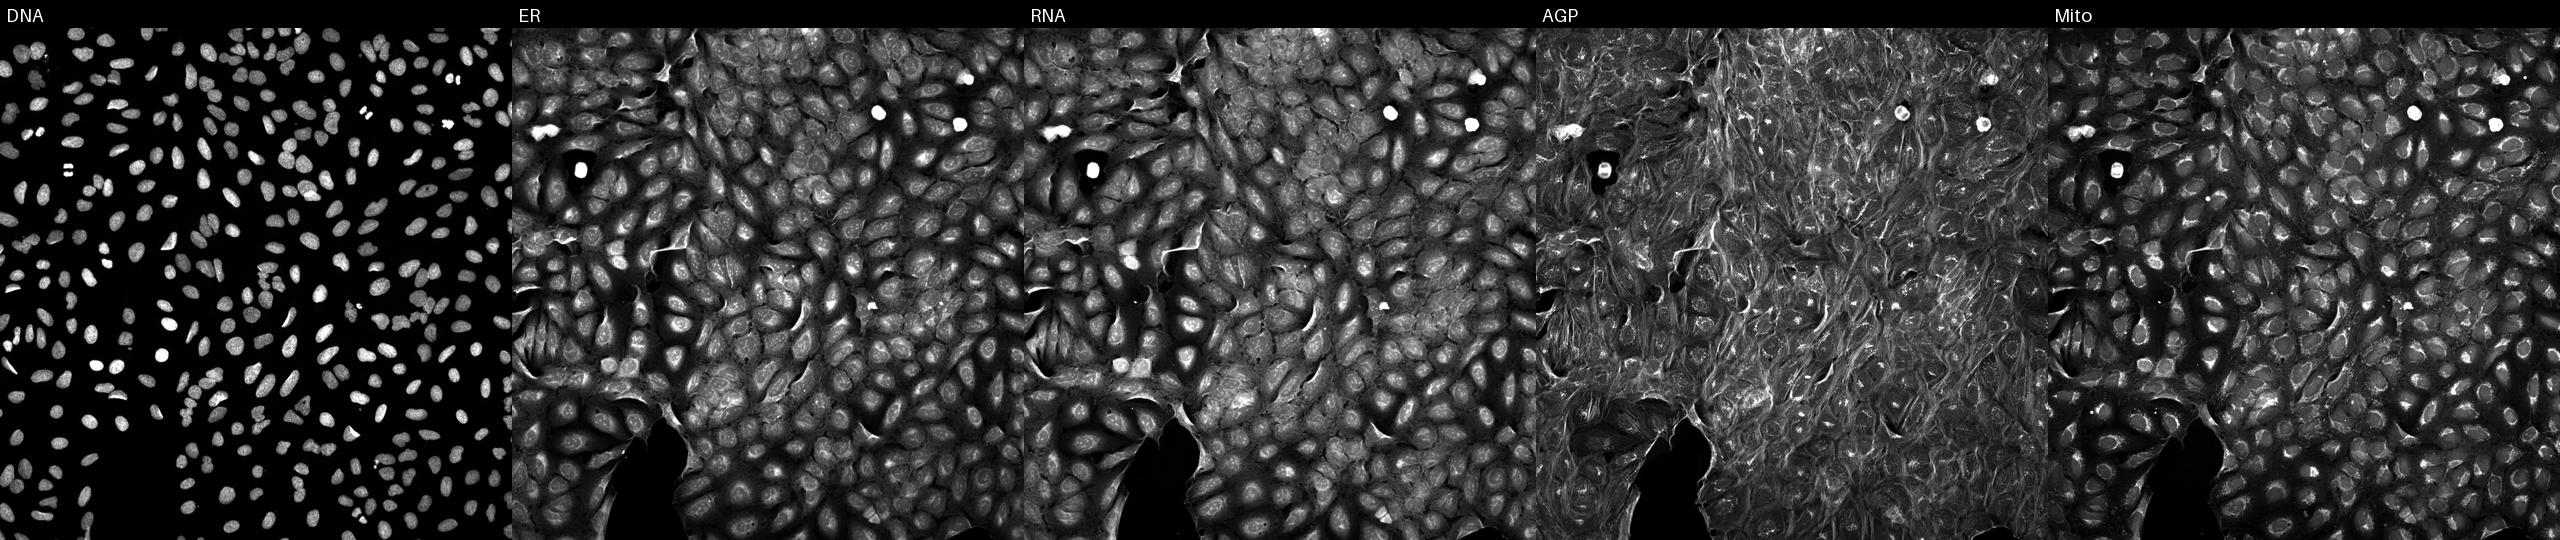
Five-channel Cell Painting image of U2OS cells treated with a small-molecule compound. Panels show, left to right, DNA (nuclei); ER (endoplasmic reticulum); RNA (nucleoli and cytoplasmic RNA); AGP (actin cytoskeleton, Golgi, and plasma membrane); Mito (mitochondria).